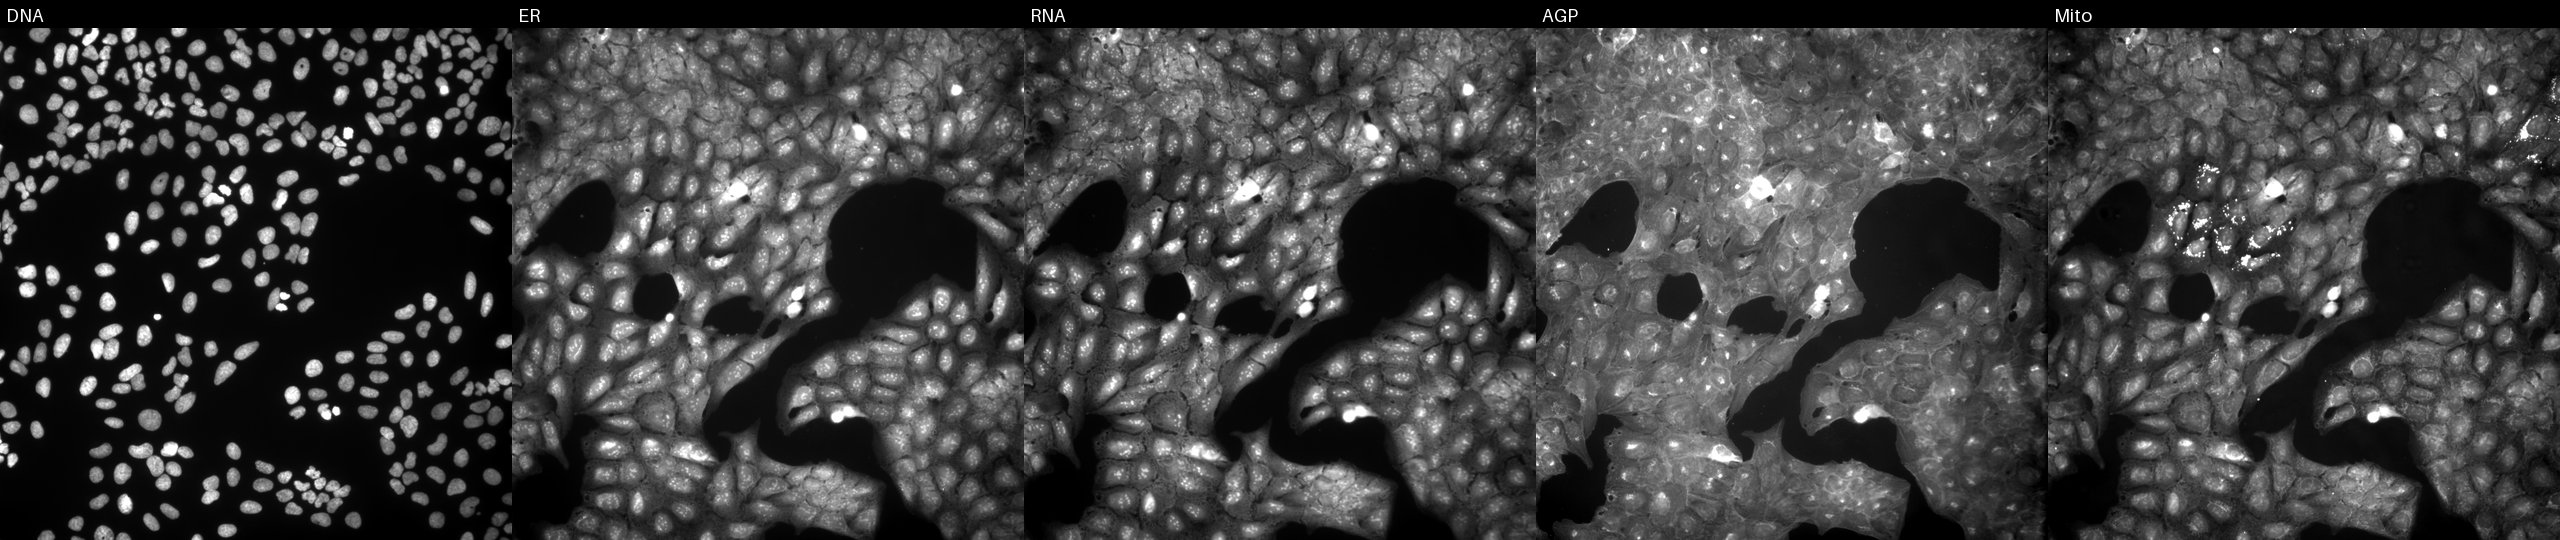
Five-channel Cell Painting image of U2OS cells exposed to a small-molecule compound (InChIKey BXTMOEHBYFSSLQ-UHFFFAOYSA-N) [SMILES: Cc1ccc(C(=O)N=c2cccc[nH]2)cc1S(=O)(=O)N1CCOCC1]. Channels (left→right): DNA, ER, RNA, AGP, and Mito. Source 9, plate GR00003382, well C28.